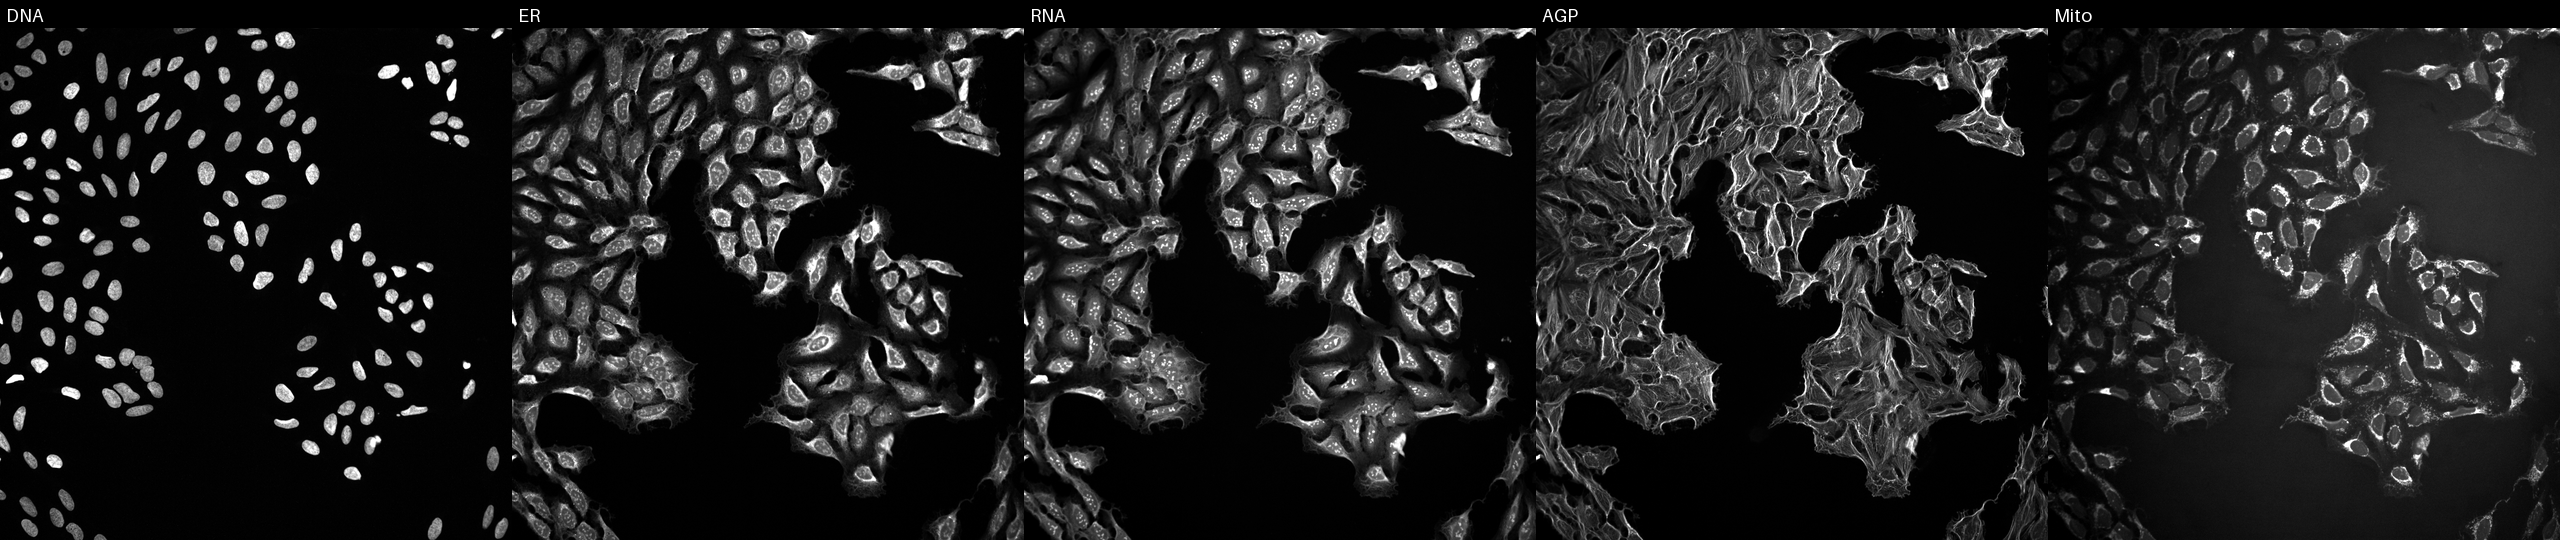
High-content fluorescence microscopy (Cell Painting). Cell line: U2OS. Perturbation: exposed to a small-molecule compound (InChIKey ZNNLBTZKUZBEKO-UHFFFAOYSA-N) [SMILES: COc1ccc(Cl)cc1C(=O)NCCc1ccc(S(=O)(=O)NC(=O)NC2CCCCC2)cc1]. From left to right: DNA (nuclei); ER (endoplasmic reticulum); RNA (nucleoli and cytoplasmic RNA); AGP (actin cytoskeleton, Golgi, and plasma membrane); Mito (mitochondria). Source 10, plate Dest210727-153003, well O15.